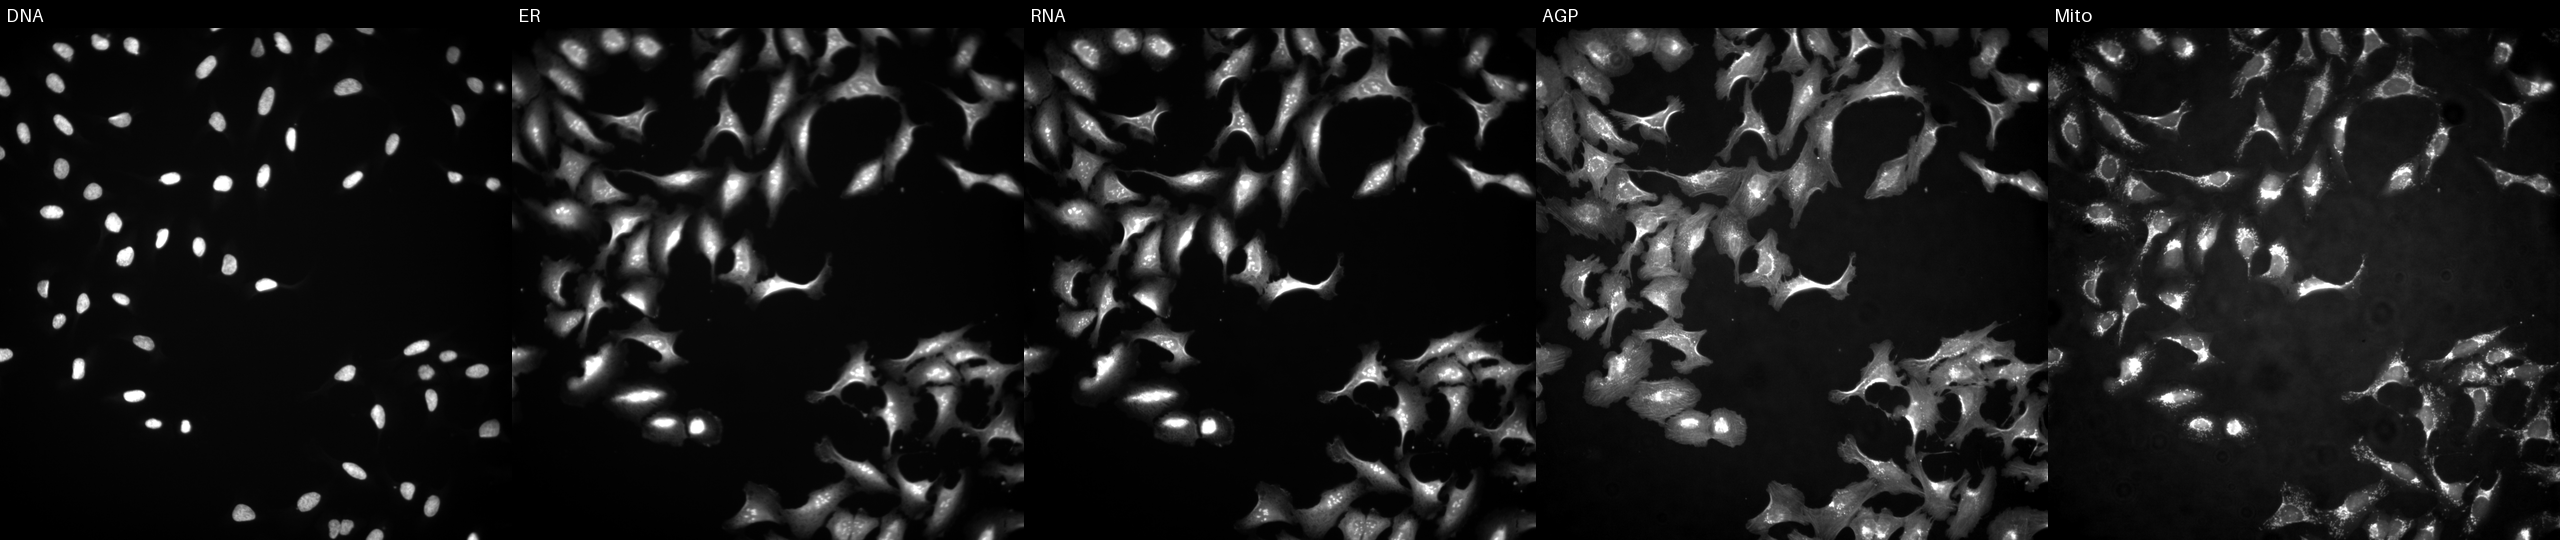
U2OS cells, Cell Painting assay, with ZNF653 overexpressed (ORF) (JUMP id JCP2022_904392). Panels show, left to right, DNA, ER, RNA, AGP, and Mito. Each panel is percentile-stretched 16-bit fluorescence.